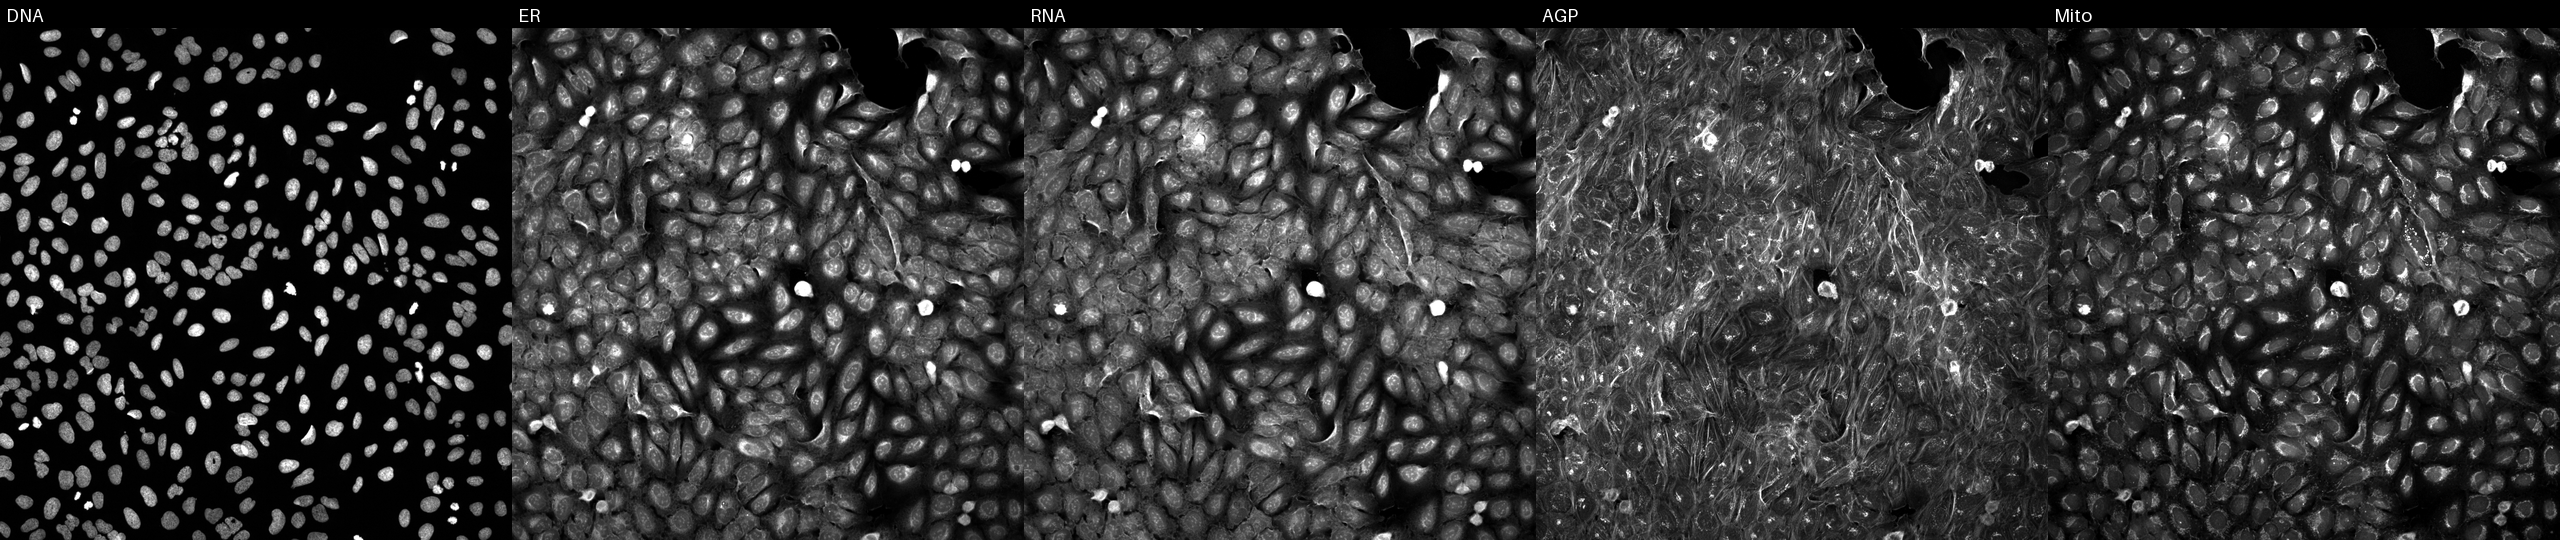
This image strip shows the five Cell Painting channels for a single field of U2OS cells exposed to a small-molecule compound (InChIKey KSCFJBIXMNOVSH-UHFFFAOYSA-N) [SMILES: Cn1c(=O)c2c(ncn2CC(O)CO)n(C)c1=O] (JUMP id JCP2022_046649). From left to right: DNA, ER, RNA, AGP, and Mito. Source 5, plate ACPJUM051, well N13.